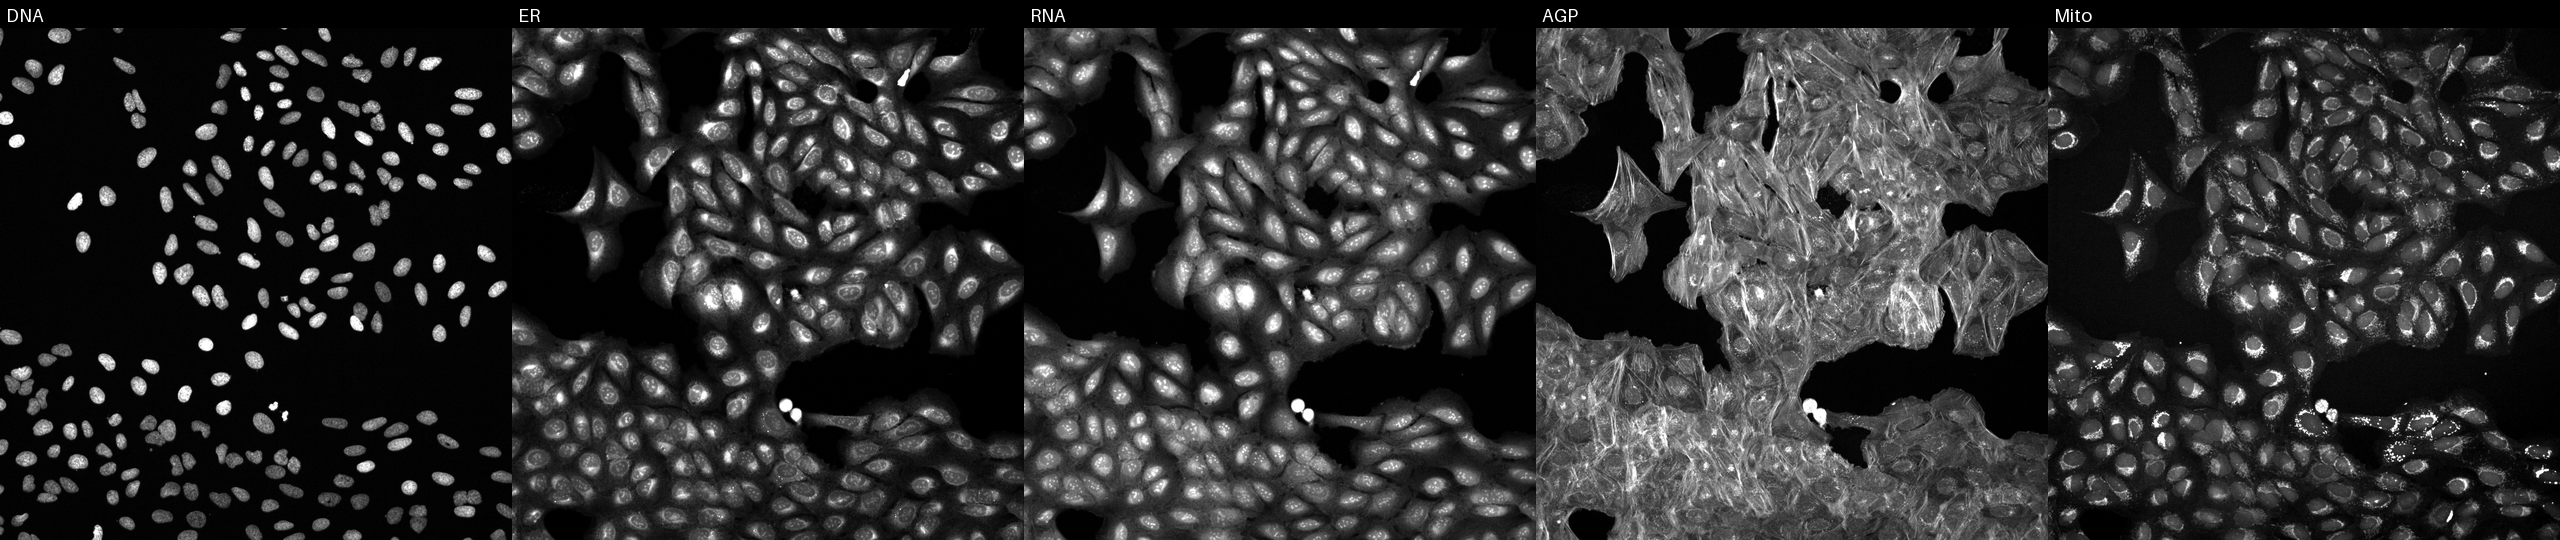
From left to right: Hoechst 33342, concanavalin A, SYTO 14, phalloidin and WGA, MitoTracker. U2OS osteosarcoma cells treated with a small-molecule compound (JUMP id JCP2022_104198). Cell Painting assay, JUMP-CP dataset. Source 6, plate 110000293083, well B19.